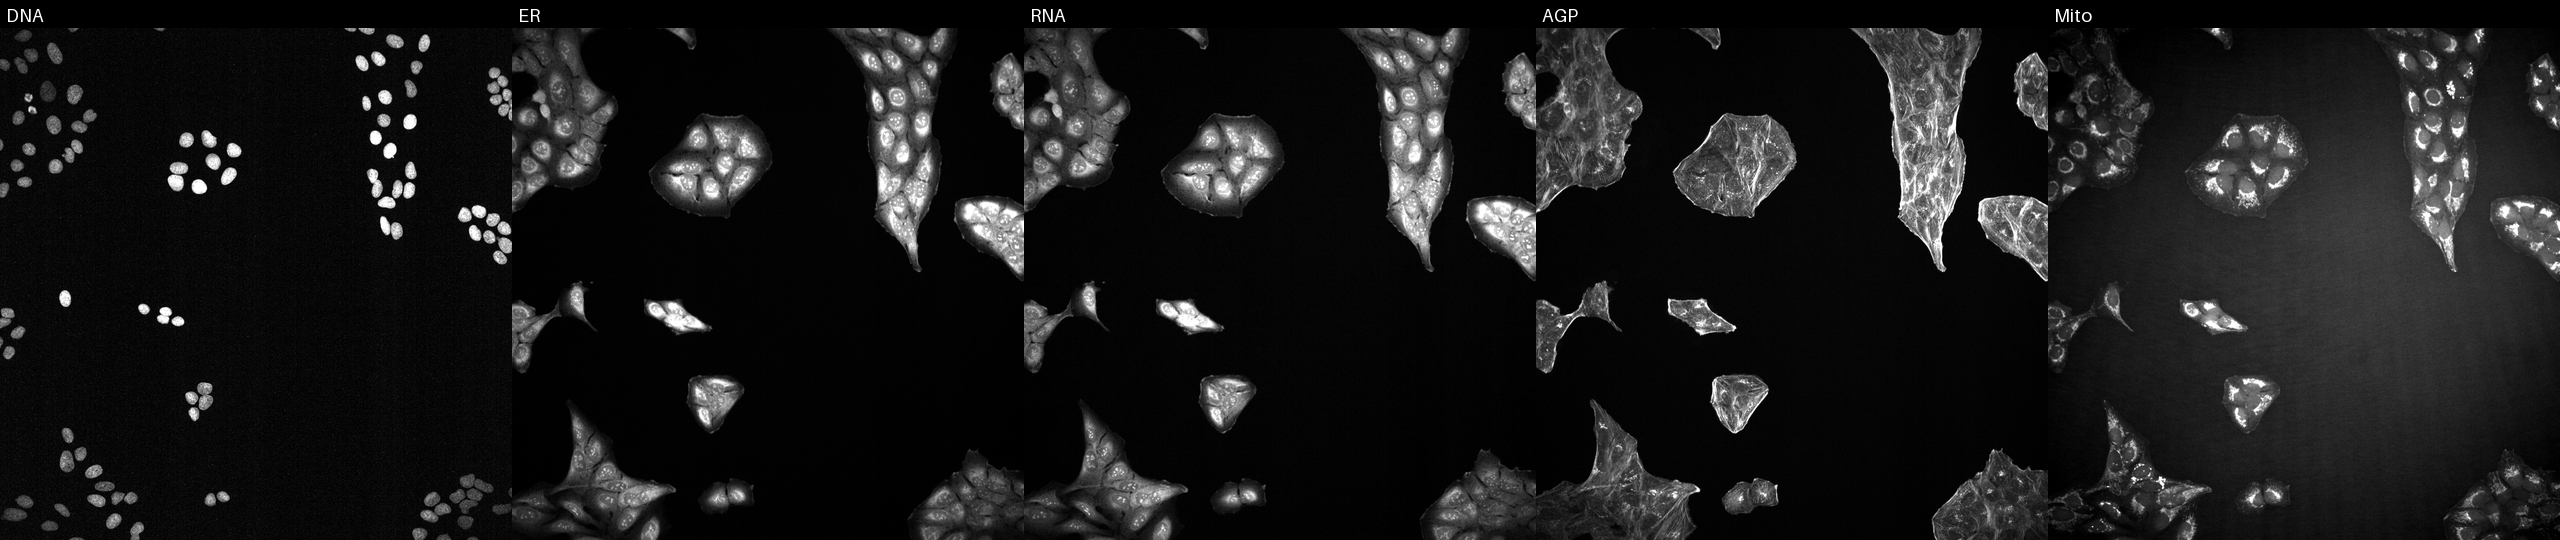
U2OS cells, Cell Painting assay, exposed to a small-molecule compound. The five panels, left to right, show Hoechst 33342, concanavalin A, SYTO 14, phalloidin and WGA, MitoTracker. Each panel is percentile-stretched 16-bit fluorescence. Source 2, plate 1053599503, well B15.